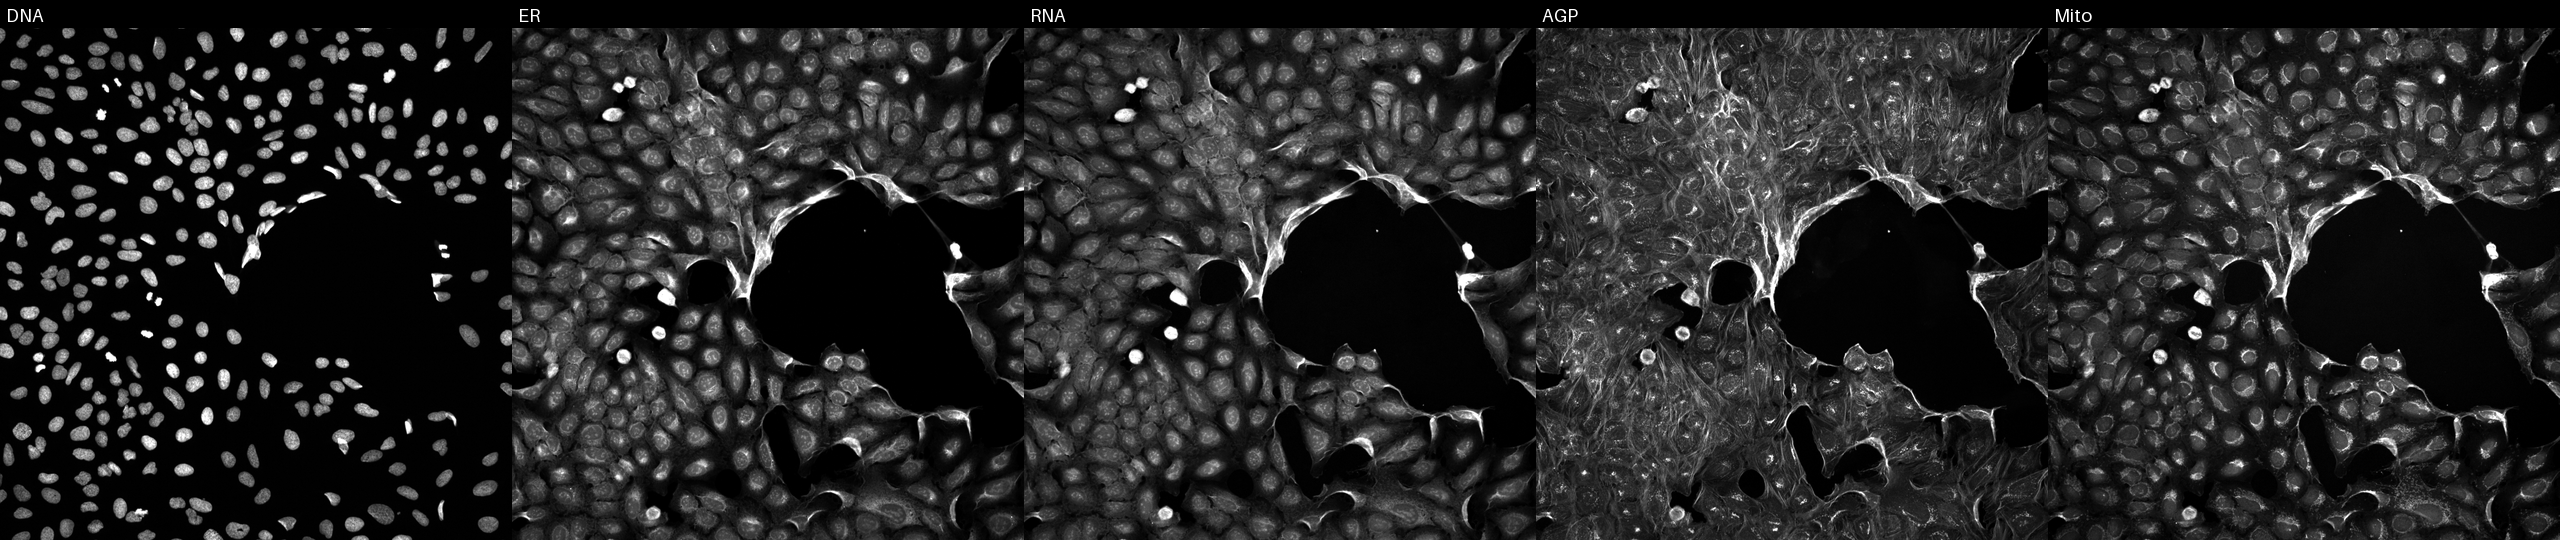
Five-channel Cell Painting image of U2OS cells perturbed with a small-molecule compound (InChIKey RYEFFICCPKWYML-UHFFFAOYSA-N) (JUMP id JCP2022_081496). Channels (left→right): DNA, ER, RNA, AGP, and Mito.